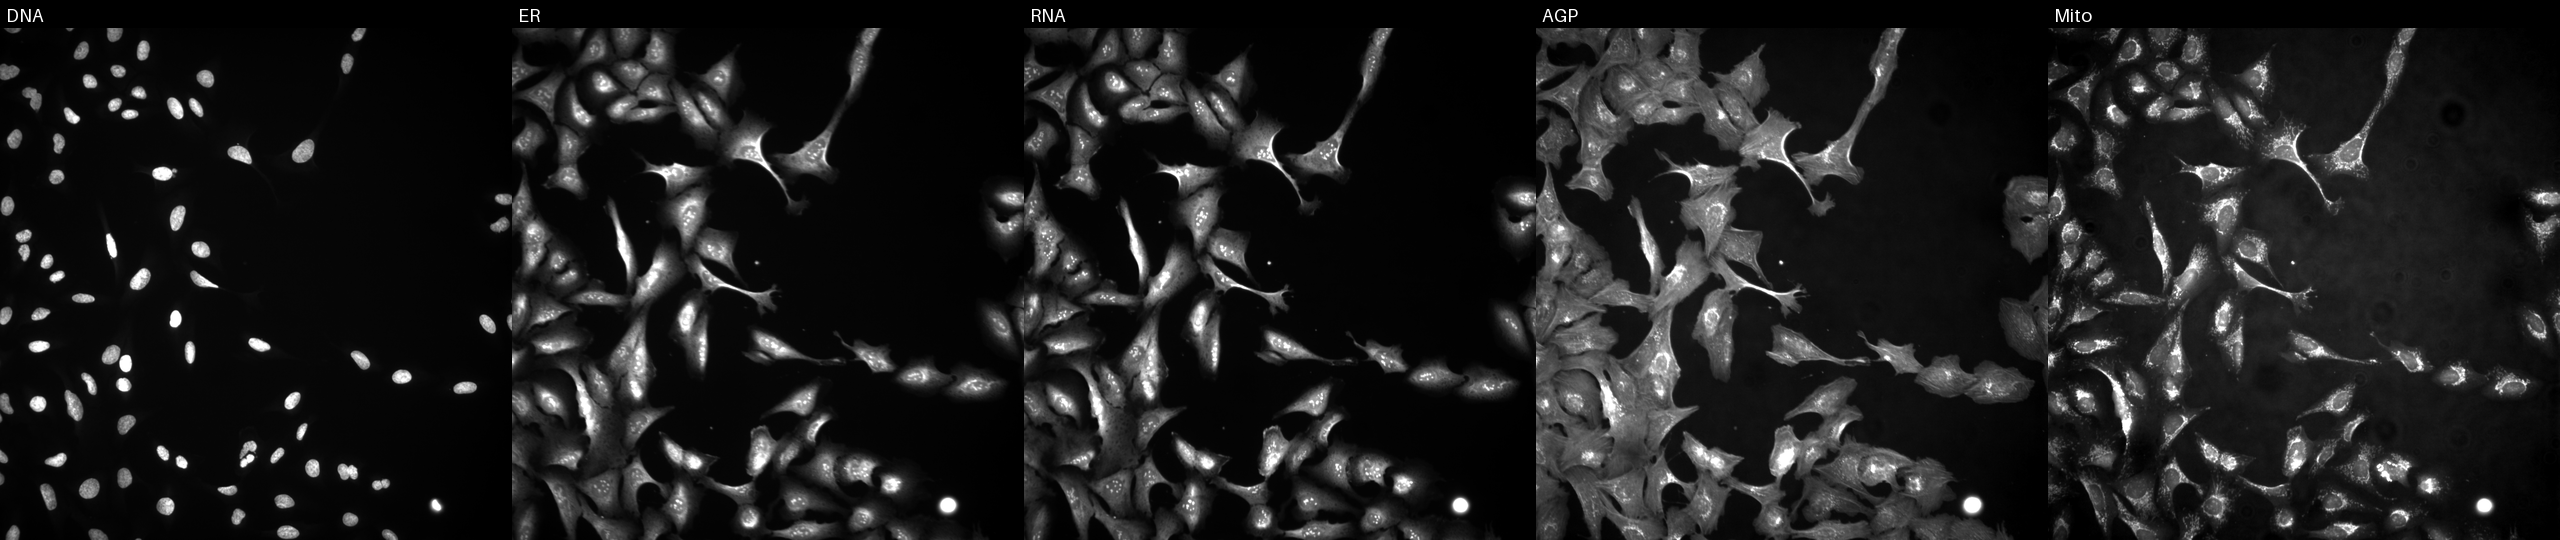
This image strip shows the five Cell Painting channels for a single field of U2OS cells overexpressing WDR47 via ORF transduction (JUMP id JCP2022_907304). The five panels, left to right, show Hoechst 33342, concanavalin A, SYTO 14, phalloidin and WGA, MitoTracker. Source 4, plate BR00124784, well G09.